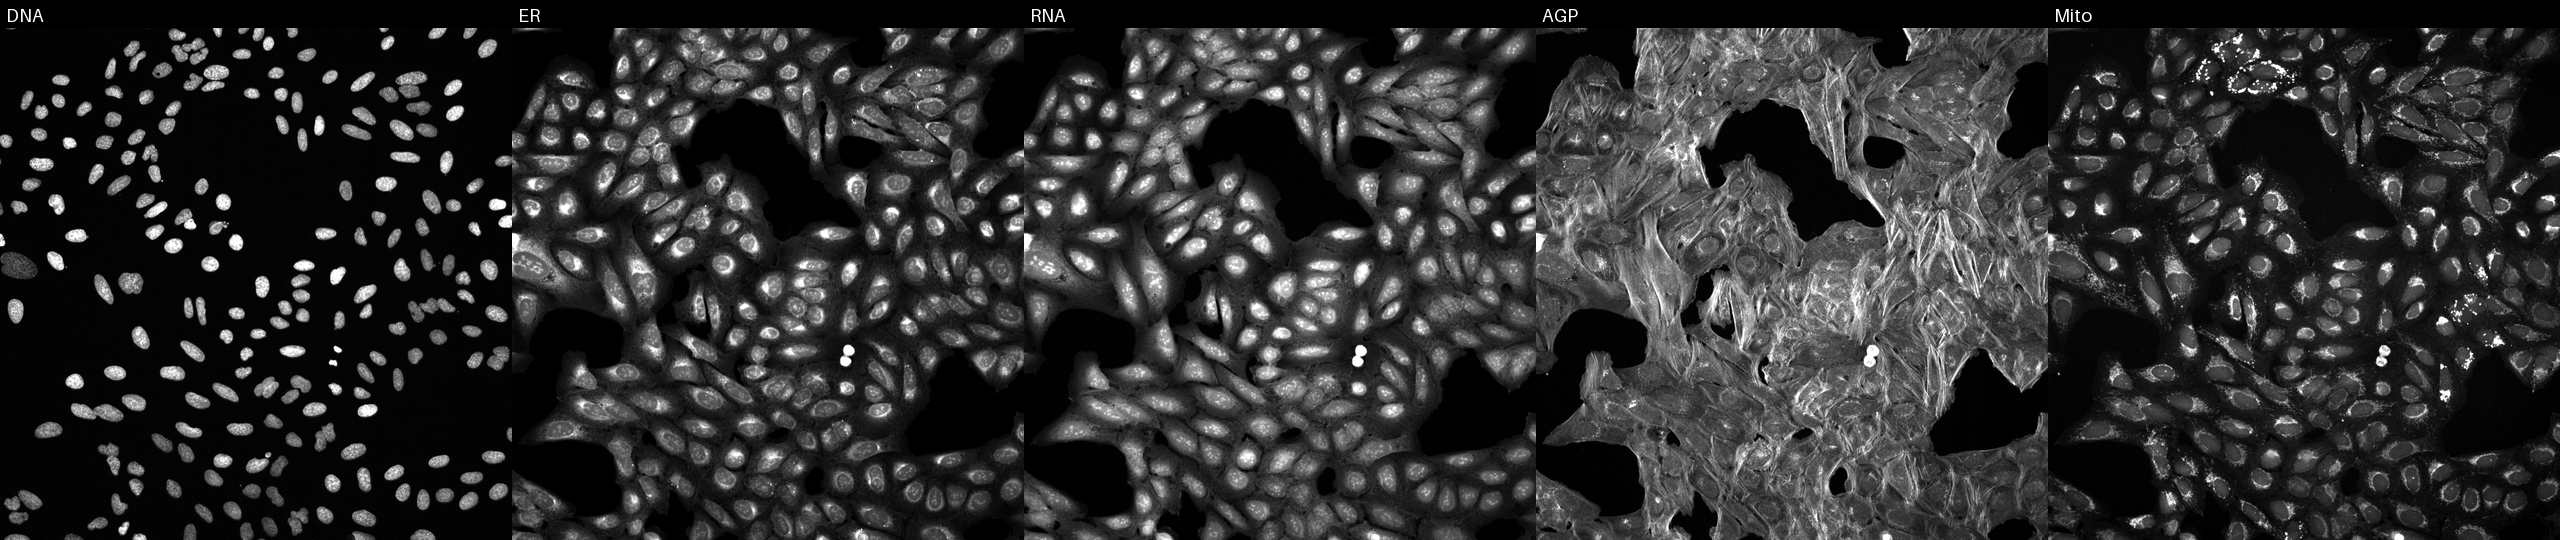
Panels show, left to right, Hoechst 33342, concanavalin A, SYTO 14, phalloidin and WGA, MitoTracker. U2OS osteosarcoma cells exposed to a small-molecule compound (InChIKey ZQHMMRWJABKJIV-UHFFFAOYSA-N). Cell Painting assay, JUMP-CP dataset.